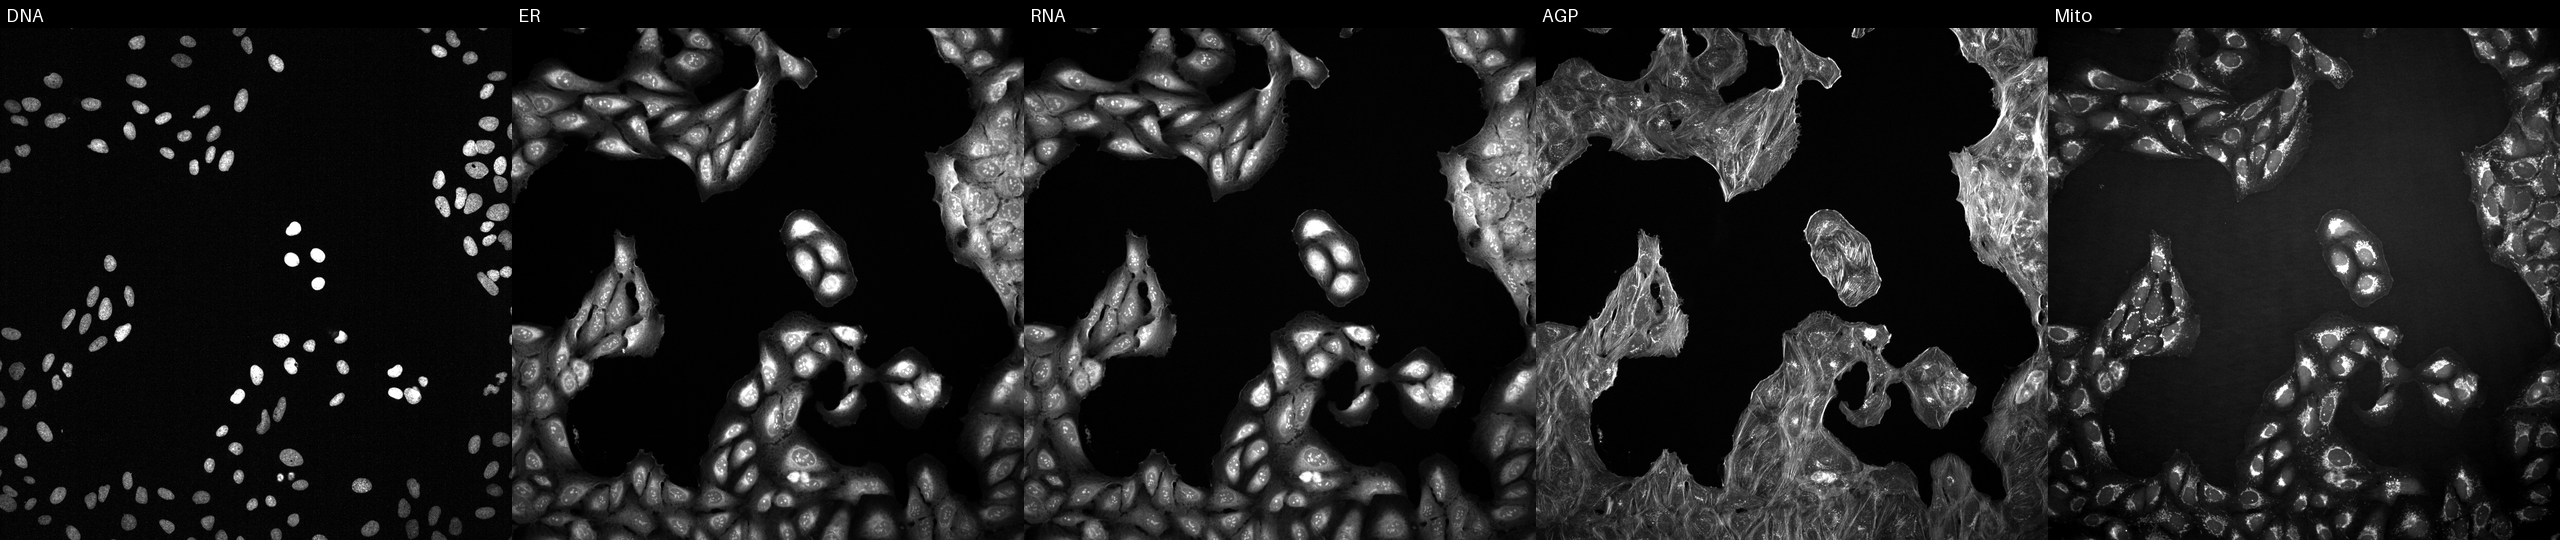
Panels show, left to right, DNA, ER, RNA, AGP, and Mito. U2OS osteosarcoma cells perturbed with a small-molecule compound (InChIKey VUIRVWPJNKZOSS-UHFFFAOYSA-N) (JUMP id JCP2022_096342). Cell Painting assay, JUMP-CP dataset. Source 2, plate 1053600674, well D15.